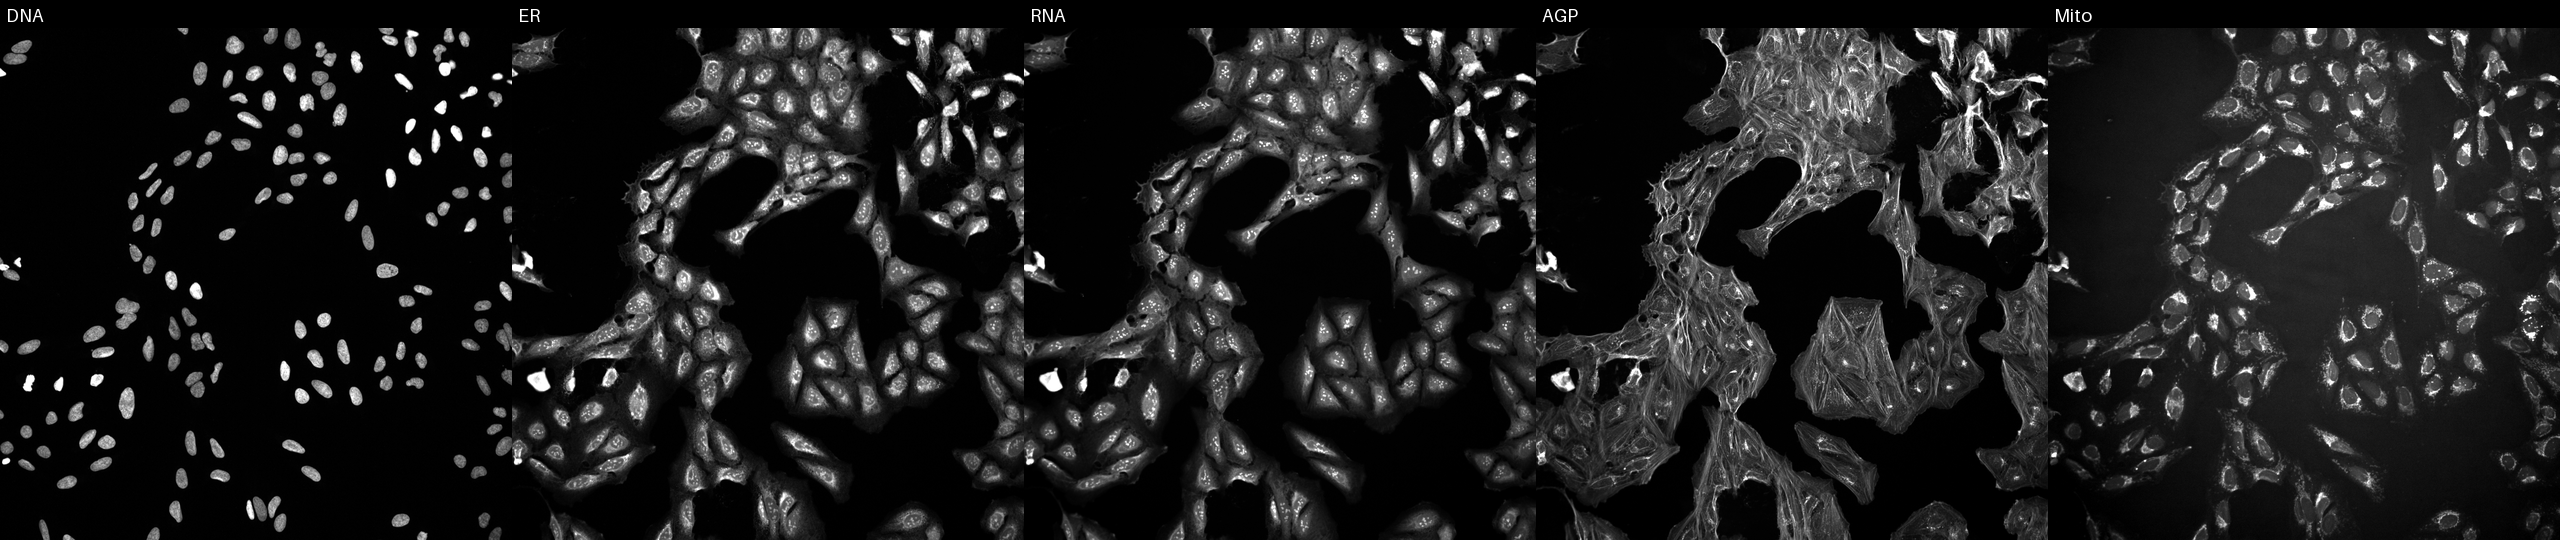
U2OS cells, Cell Painting assay, treated with DMSO vehicle only (negative control). From left to right: DNA, ER, RNA, AGP, and Mito. Each panel is percentile-stretched 16-bit fluorescence.